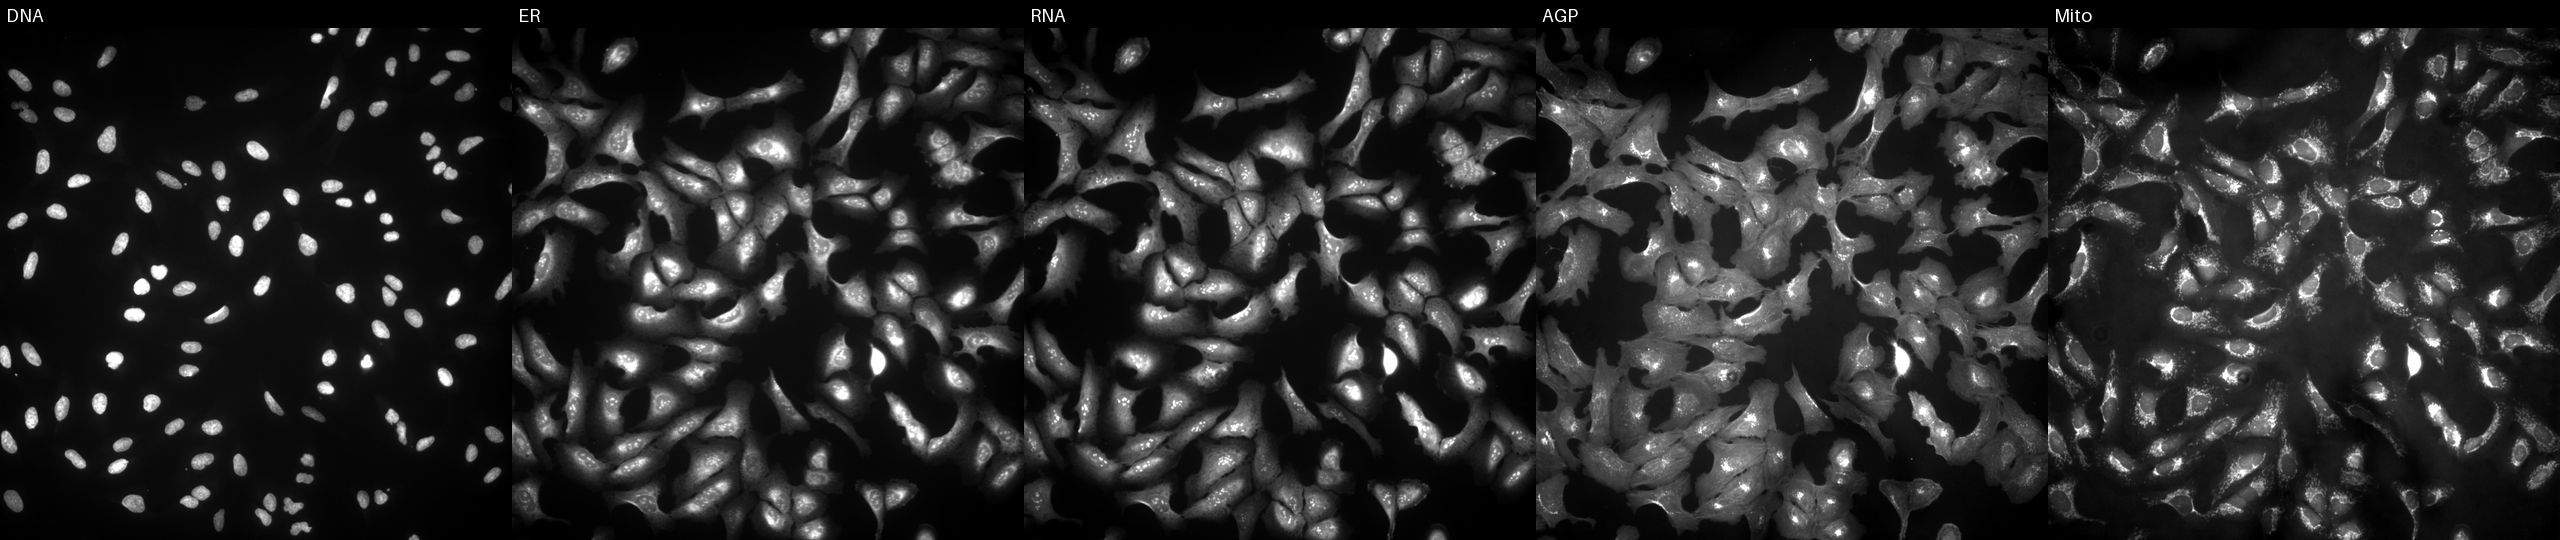
This image strip shows the five Cell Painting channels for a single field of U2OS cells with C12orf66 overexpressed (ORF) (JUMP id JCP2022_913433). Panels show, left to right, Hoechst 33342, concanavalin A, SYTO 14, phalloidin and WGA, MitoTracker. Source 4, plate BR00123506, well K11.